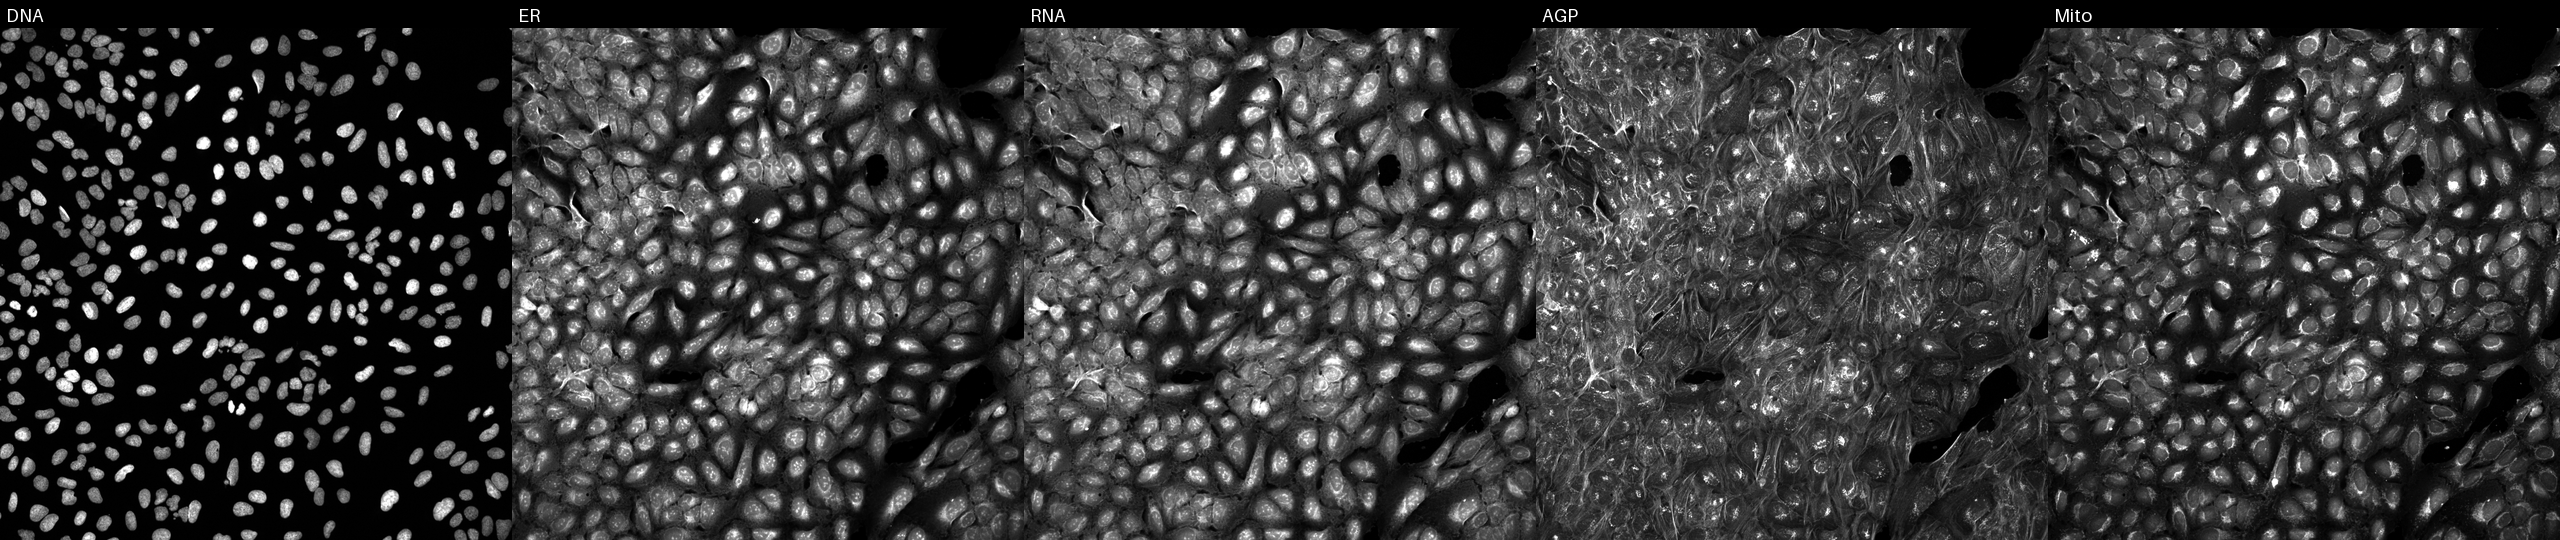
Panels show, left to right, DNA (nuclei); ER (endoplasmic reticulum); RNA (nucleoli and cytoplasmic RNA); AGP (actin cytoskeleton, Golgi, and plasma membrane); Mito (mitochondria). U2OS osteosarcoma cells exposed to a small-molecule compound (InChIKey OJXYNCPZKMQETG-UHFFFAOYSA-N) (JUMP id JCP2022_064270). Cell Painting assay, JUMP-CP dataset. Source 5, plate APTJUM106, well I05.